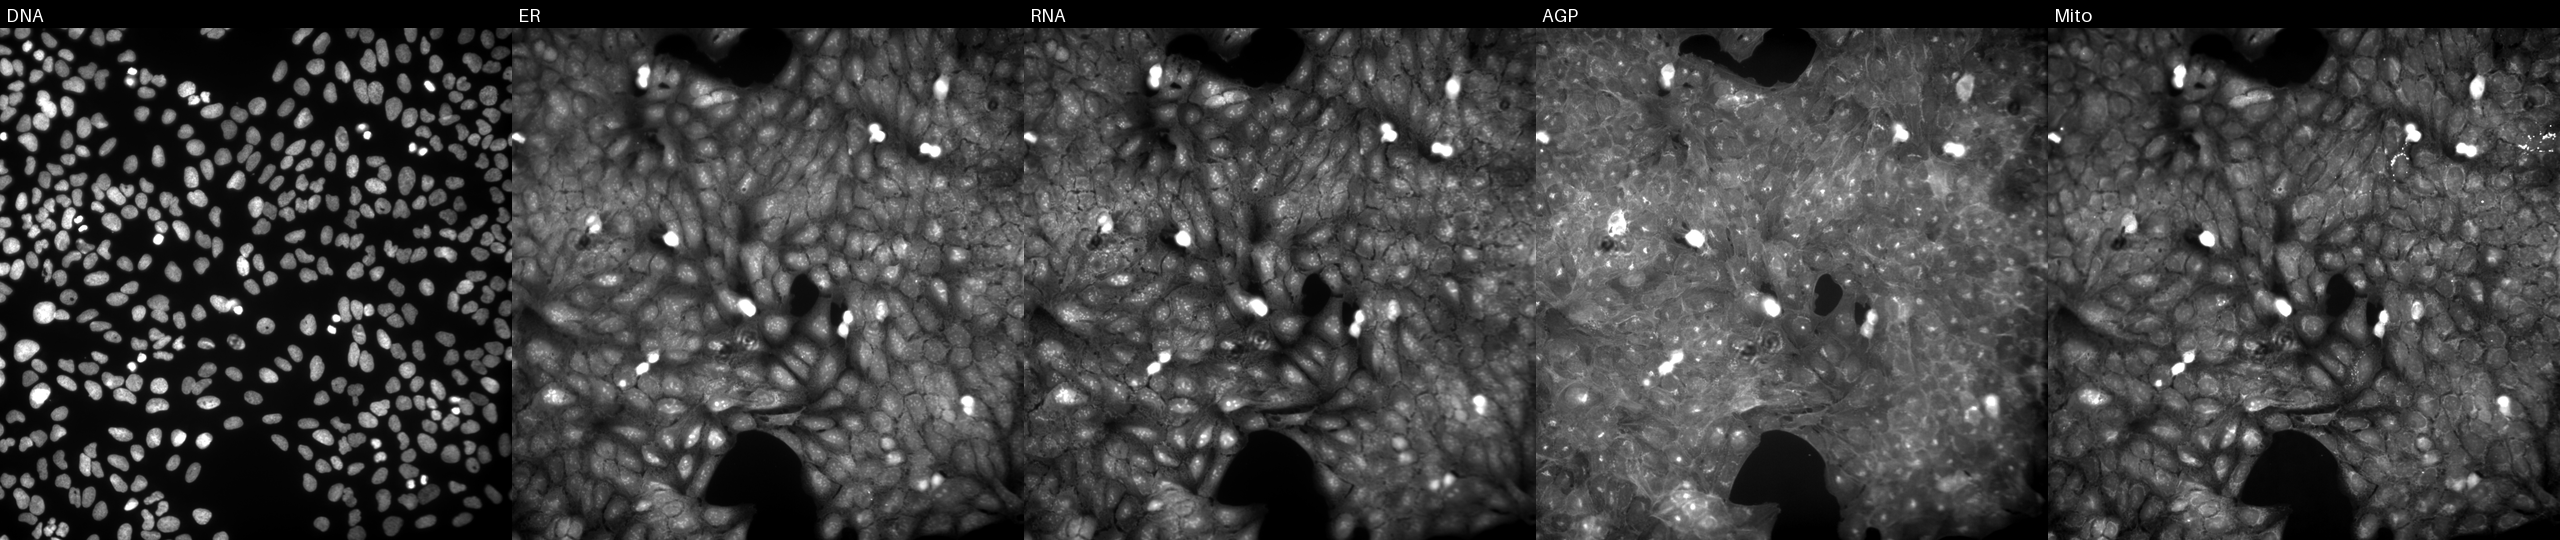
JUMP Cell Painting — COMPOUND plate. U2OS cells treated with dexamethasone (positive-control compound). From left to right: DNA, ER, RNA, AGP, and Mito.